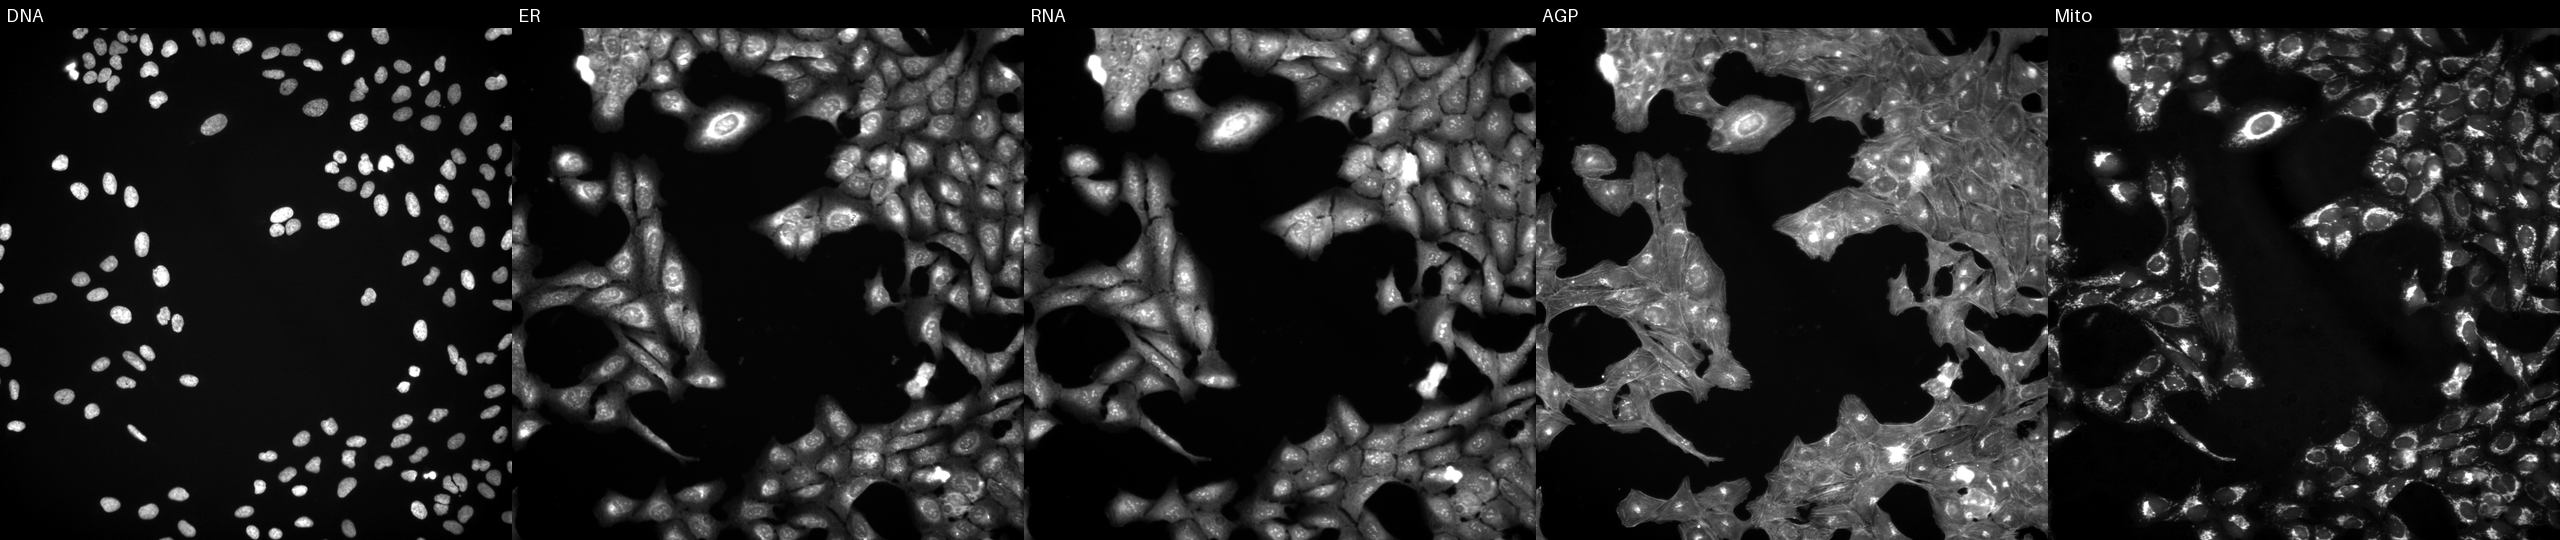
Five-channel Cell Painting image of U2OS cells exposed to DMSO alone as a negative control (JUMP id JCP2022_033924). Panels show, left to right, Hoechst 33342, concanavalin A, SYTO 14, phalloidin and WGA, MitoTracker.